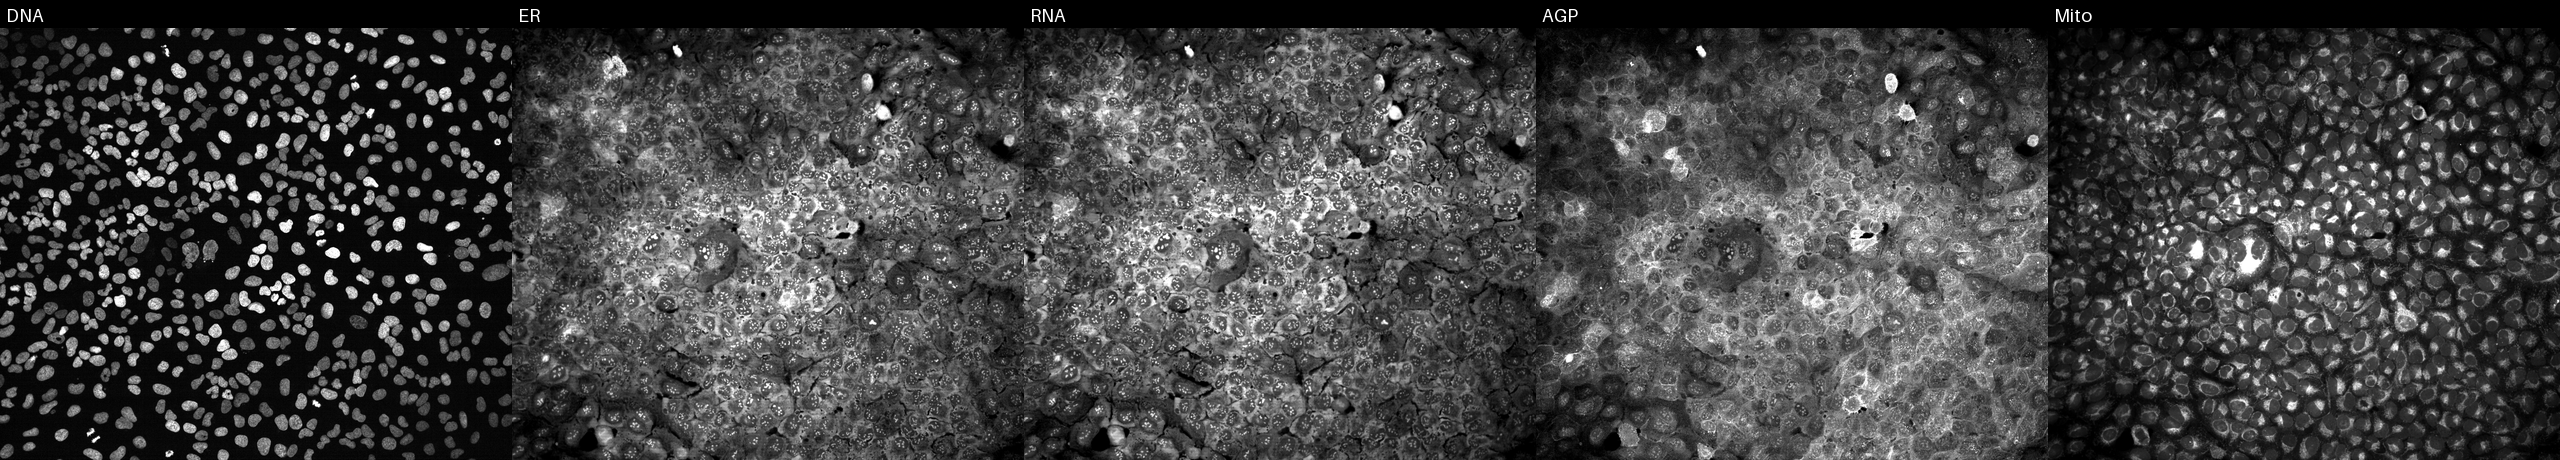
Panels show, left to right, DNA, ER, RNA, AGP, and Mito. U2OS osteosarcoma cells with MAN1A2 knocked out by CRISPR (JUMP id JCP2022_803963). Cell Painting assay, JUMP-CP dataset.